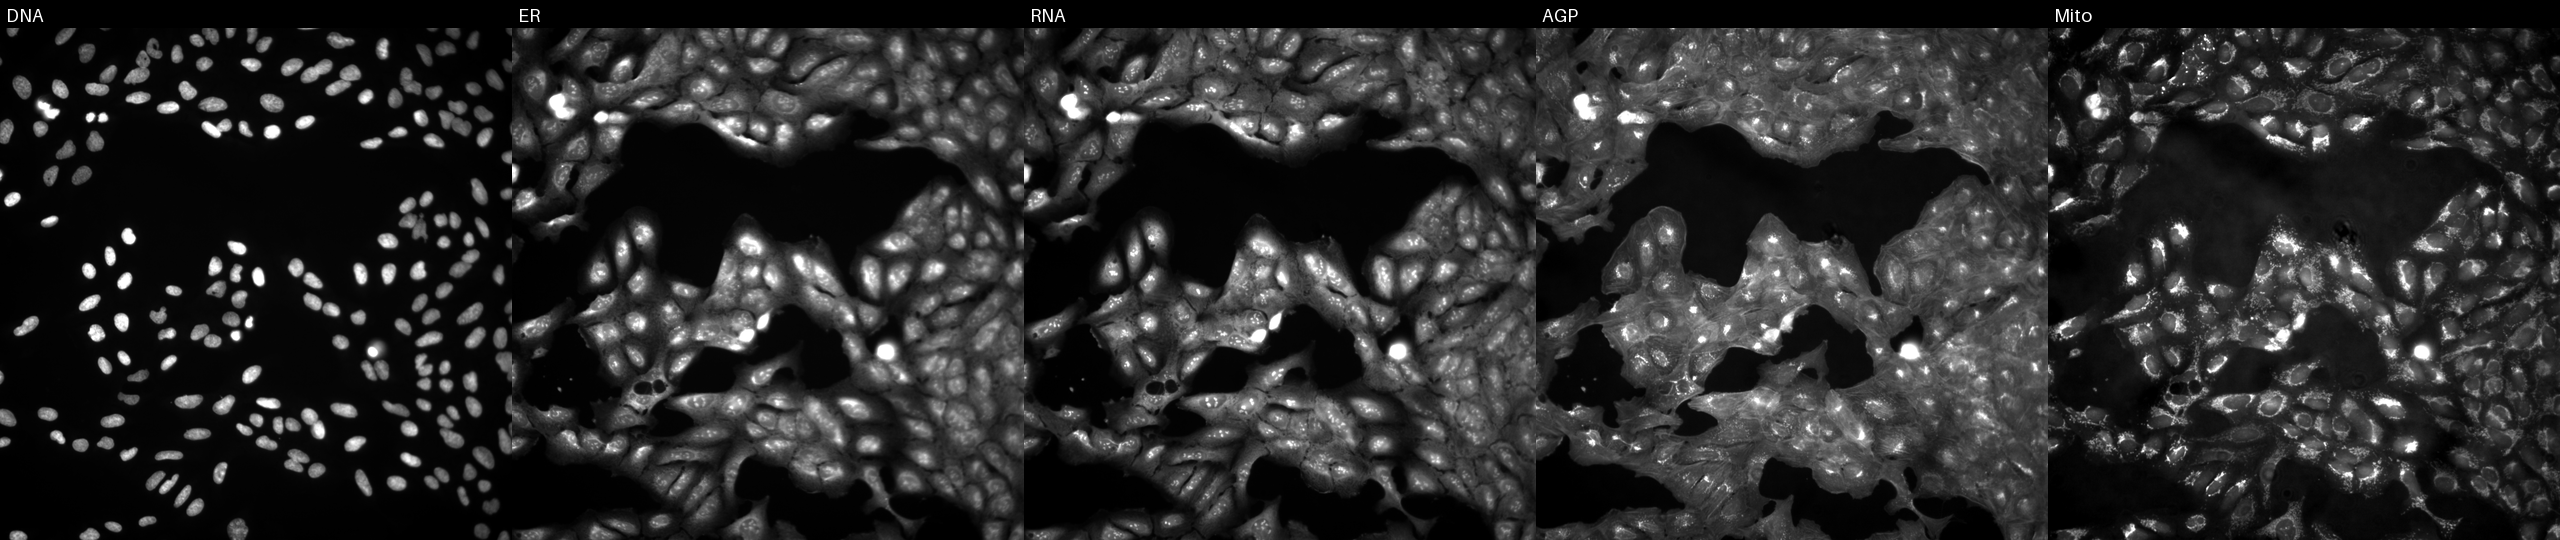
Five-channel Cell Painting image of U2OS cells in an empty control well (no perturbation). Channels (left→right): Hoechst 33342, concanavalin A, SYTO 14, phalloidin and WGA, MitoTracker.